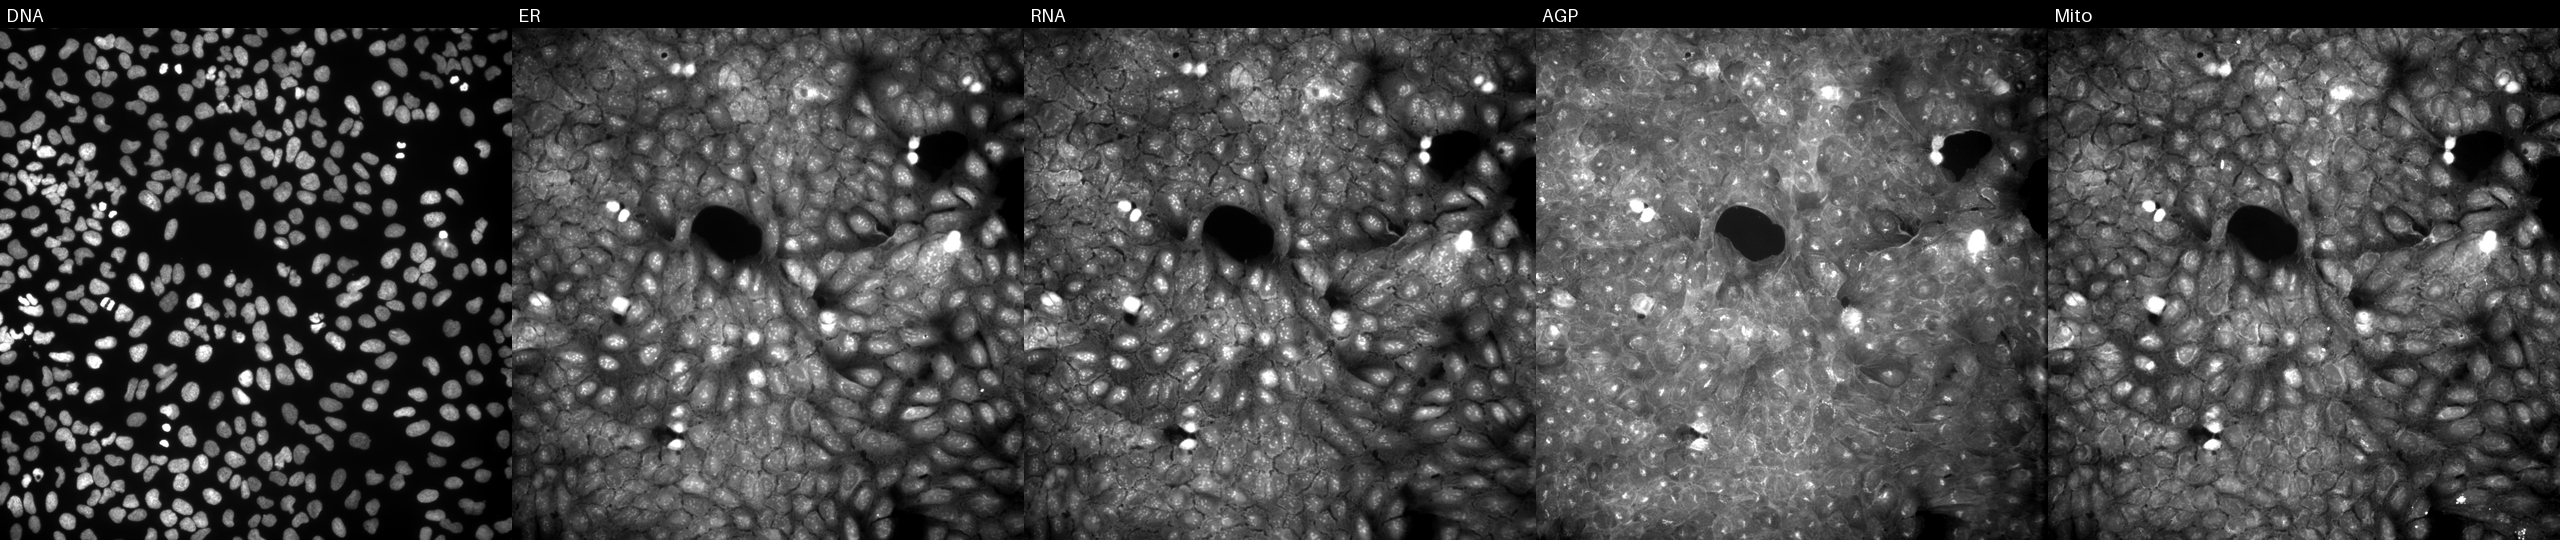
The five panels, left to right, show DNA, ER, RNA, AGP, and Mito. U2OS osteosarcoma cells treated with a small-molecule compound (InChIKey XVKYVKUHLSBCQL-UHFFFAOYSA-N) (JUMP id JCP2022_106295). Cell Painting assay, JUMP-CP dataset. Source 9, plate GR00003381, well K35.